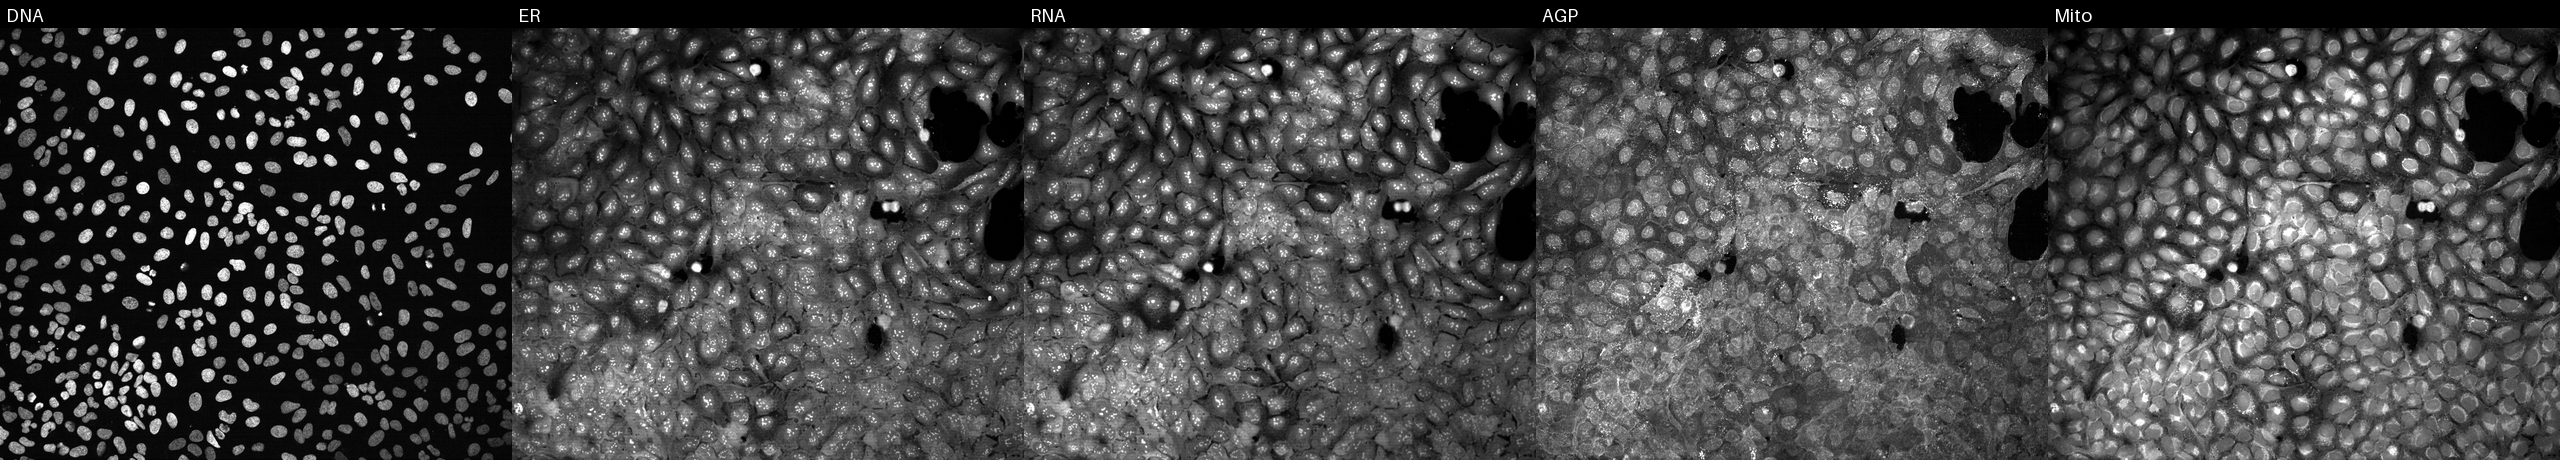
Five-channel Cell Painting image of U2OS cells following CRISPR knockout of DCLRE1A. From left to right: Hoechst 33342, concanavalin A, SYTO 14, phalloidin and WGA, MitoTracker. Source 13, plate CP-CC9-R1-02, well P20.